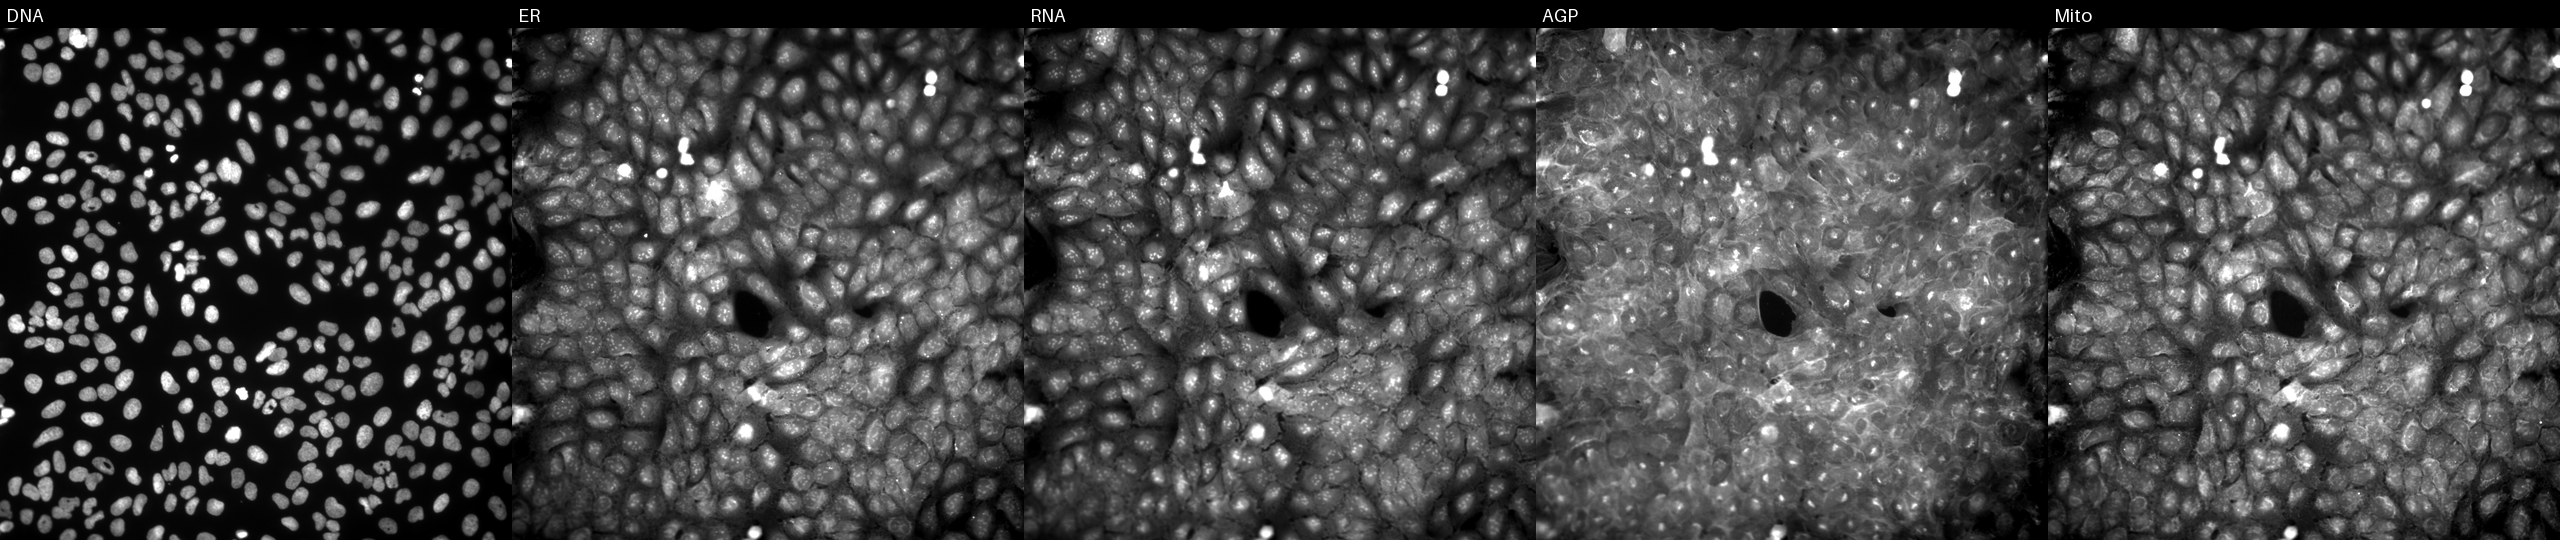
From left to right: DNA (nuclei); ER (endoplasmic reticulum); RNA (nucleoli and cytoplasmic RNA); AGP (actin cytoskeleton, Golgi, and plasma membrane); Mito (mitochondria). U2OS osteosarcoma cells exposed to a small-molecule compound (JUMP id JCP2022_076995). Cell Painting assay, JUMP-CP dataset.